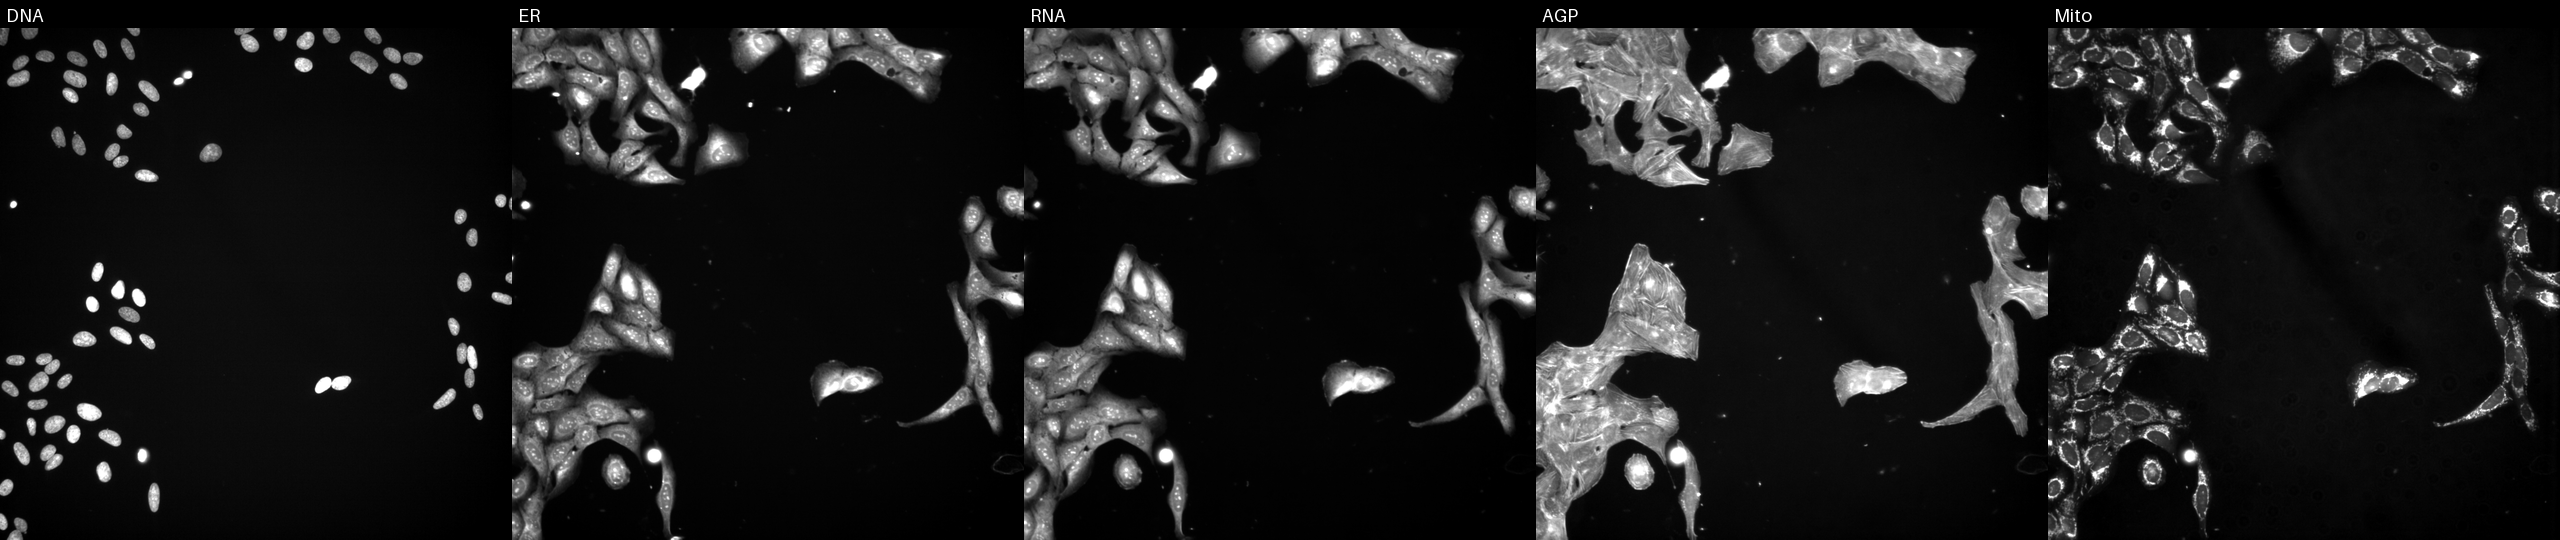
High-content fluorescence microscopy (Cell Painting). Cell line: U2OS. Perturbation: treated with a small-molecule compound (JUMP id JCP2022_102083). Channels (left→right): DNA, ER, RNA, AGP, and Mito. Source 3, plate JCPQC053, well D20.